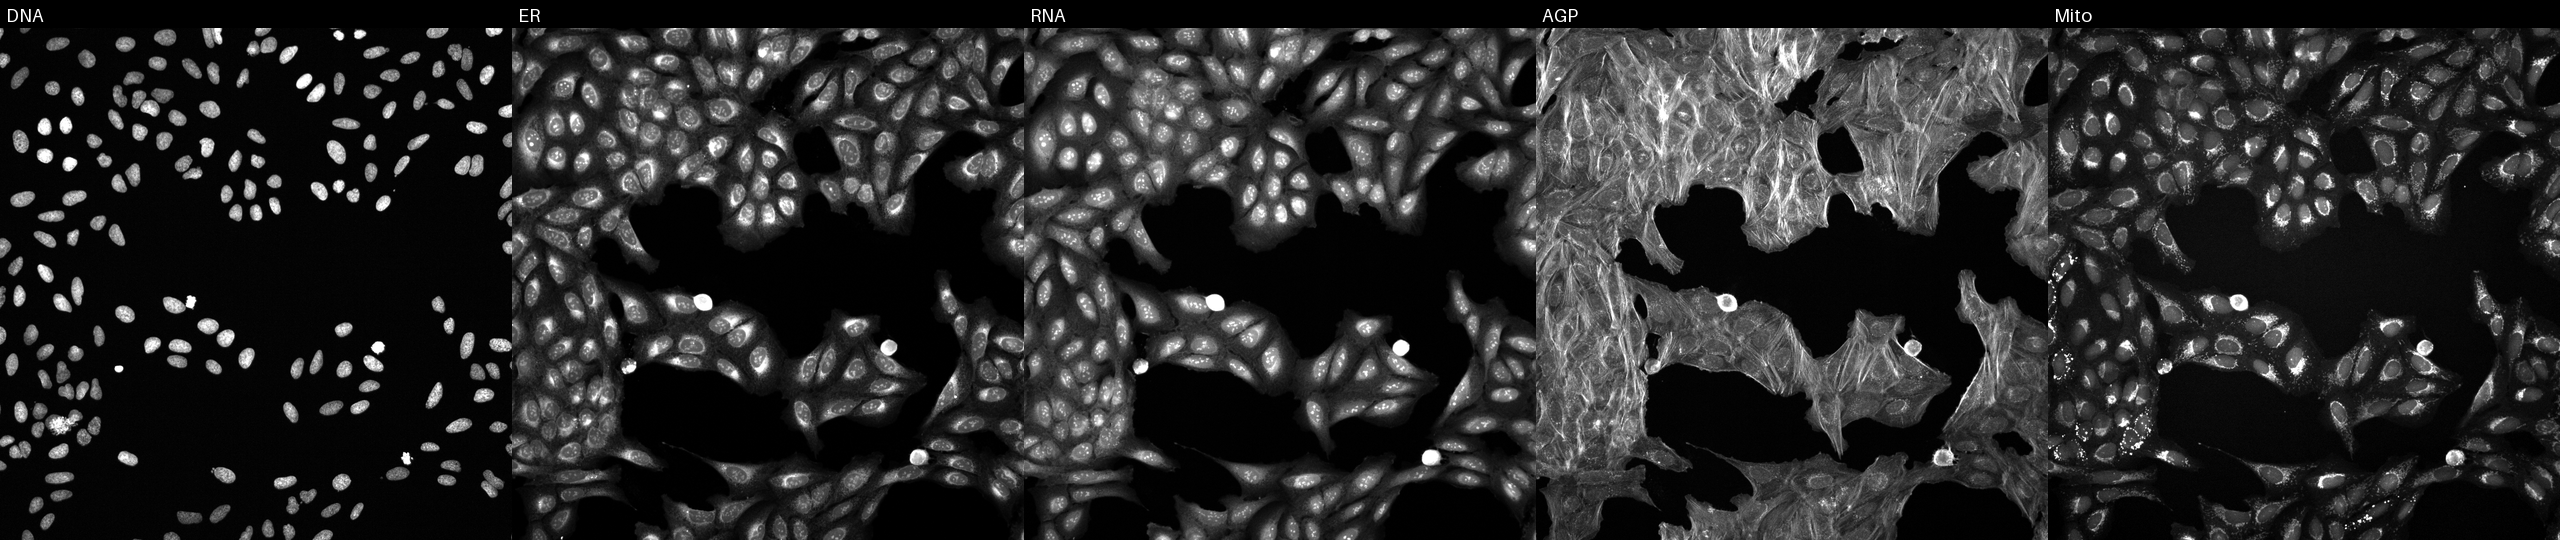
U2OS cells, Cell Painting assay, exposed to a small-molecule compound (InChIKey SNICXCGAKADSCV-UHFFFAOYSA-N) (JUMP id JCP2022_084364). Panels show, left to right, Hoechst 33342, concanavalin A, SYTO 14, phalloidin and WGA, MitoTracker. Each panel is percentile-stretched 16-bit fluorescence.